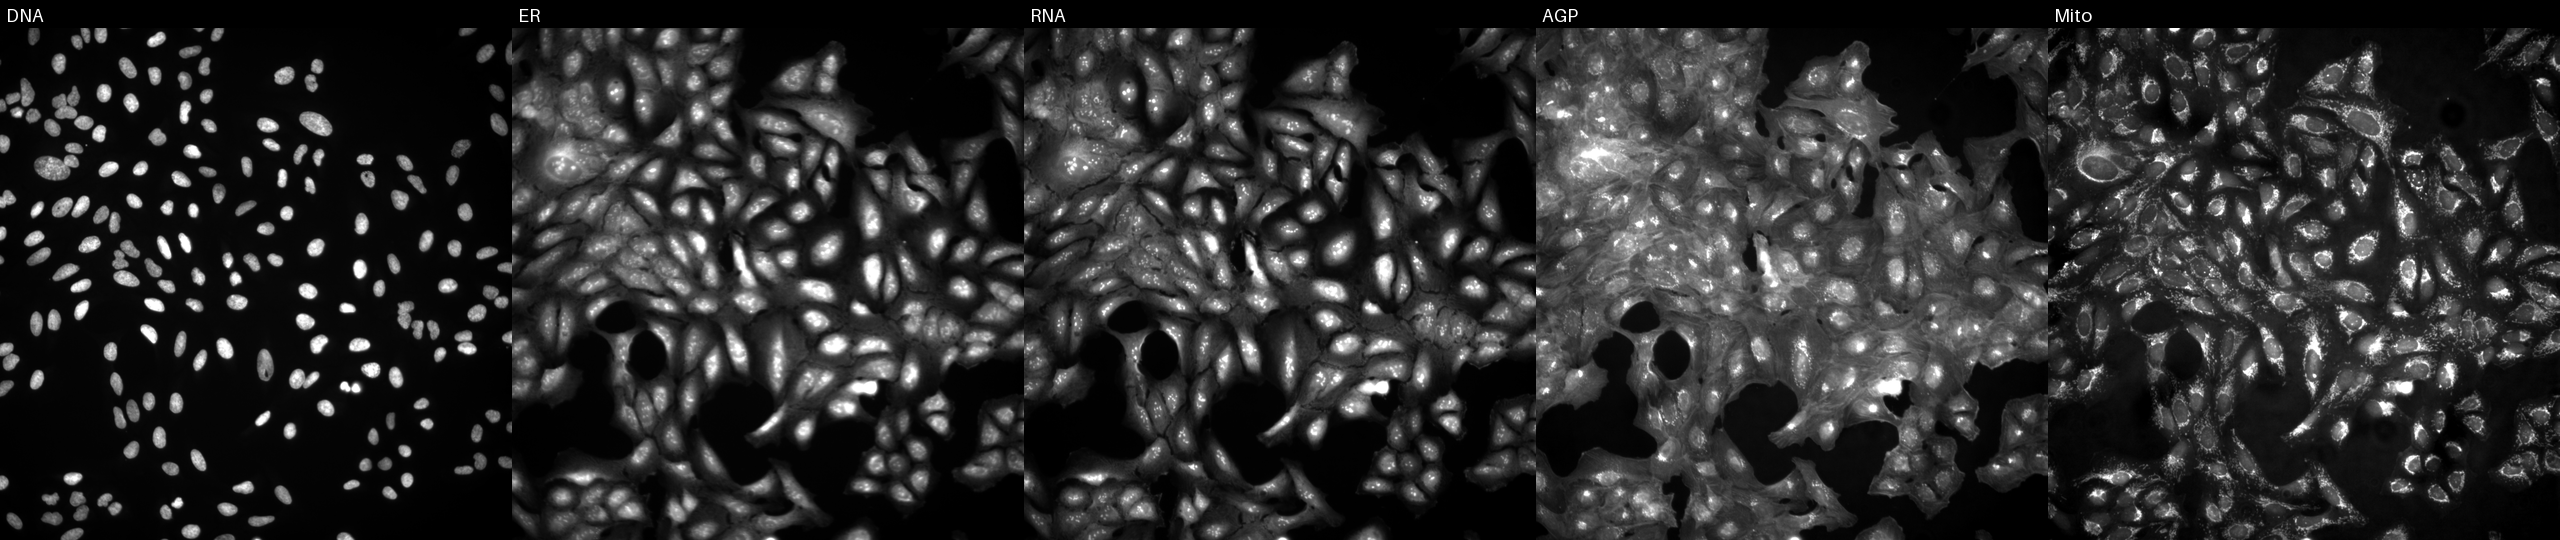
This image strip shows the five Cell Painting channels for a single field of U2OS cells untreated (empty-well control). Panels show, left to right, DNA (nuclei); ER (endoplasmic reticulum); RNA (nucleoli and cytoplasmic RNA); AGP (actin cytoskeleton, Golgi, and plasma membrane); Mito (mitochondria).